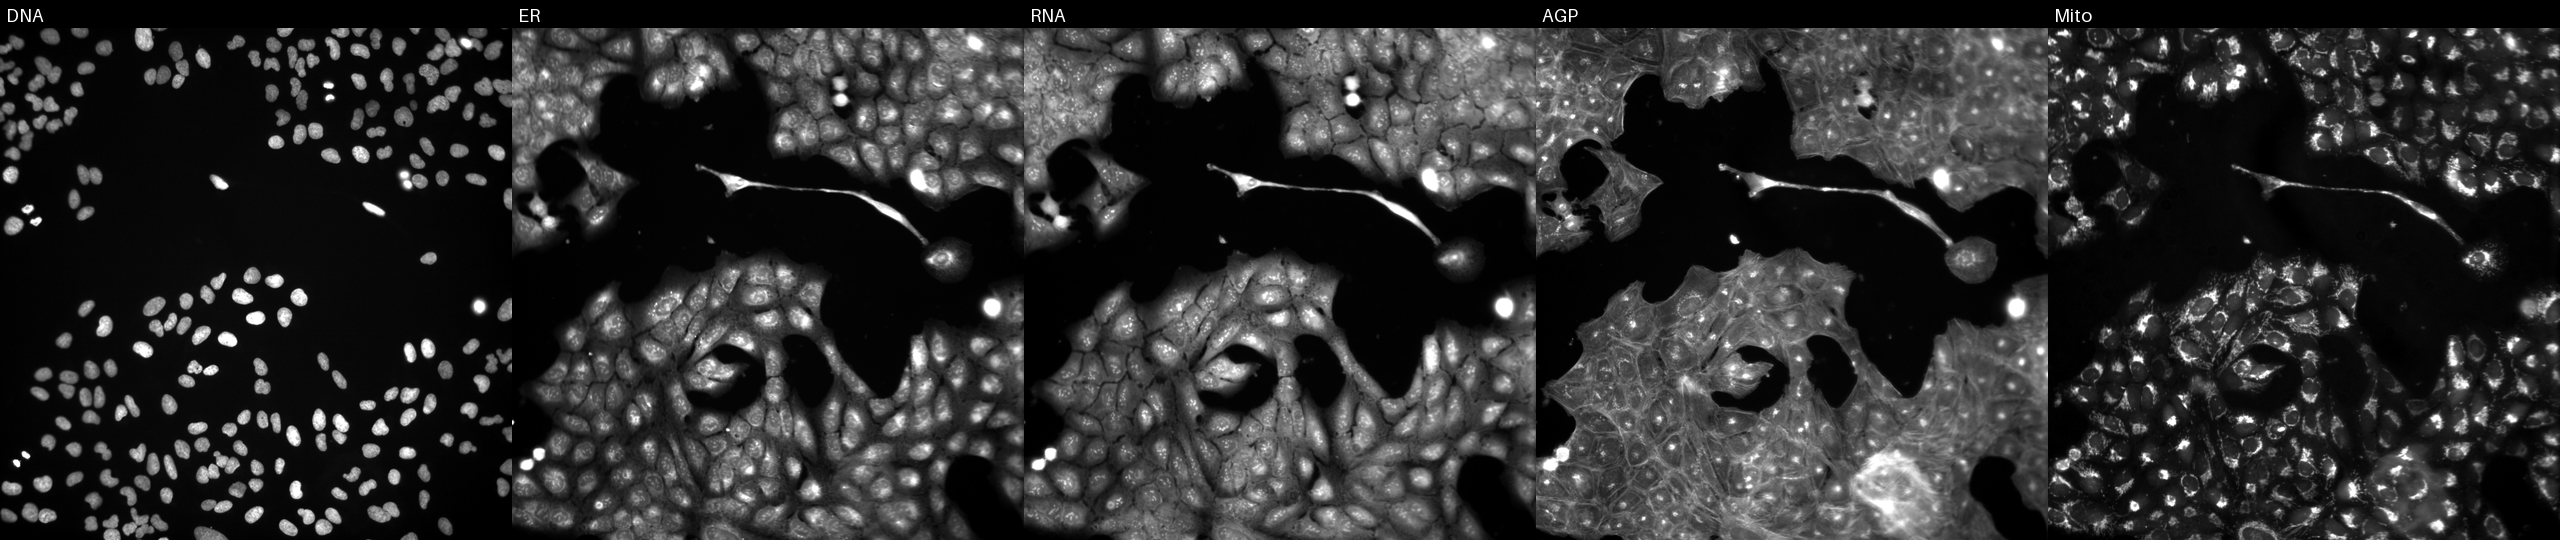
From left to right: DNA, ER, RNA, AGP, and Mito. U2OS osteosarcoma cells exposed to a small-molecule compound (InChIKey ZJVFLBOZORBYFE-UHFFFAOYSA-N) [SMILES: CC(C)C(=O)c1c(C(C)C)nn2ccccc12]. Cell Painting assay, JUMP-CP dataset. Source 3, plate JCPQC053, well D01.